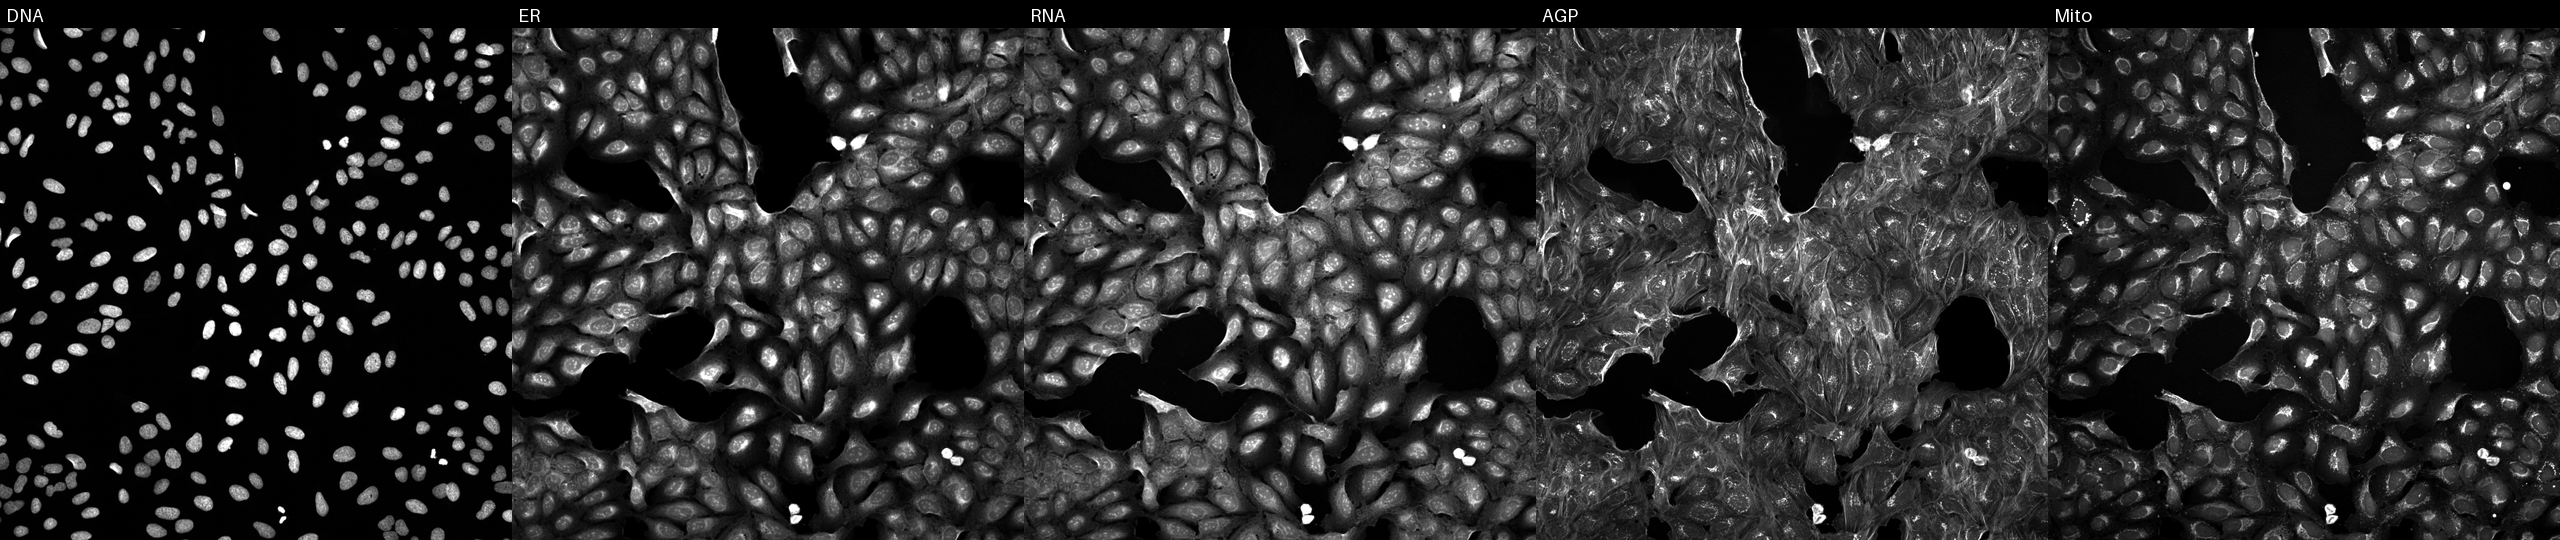
U2OS cells, Cell Painting assay, treated with a small-molecule compound (JUMP id JCP2022_028940). Panels show, left to right, Hoechst 33342, concanavalin A, SYTO 14, phalloidin and WGA, MitoTracker. Each panel is percentile-stretched 16-bit fluorescence.